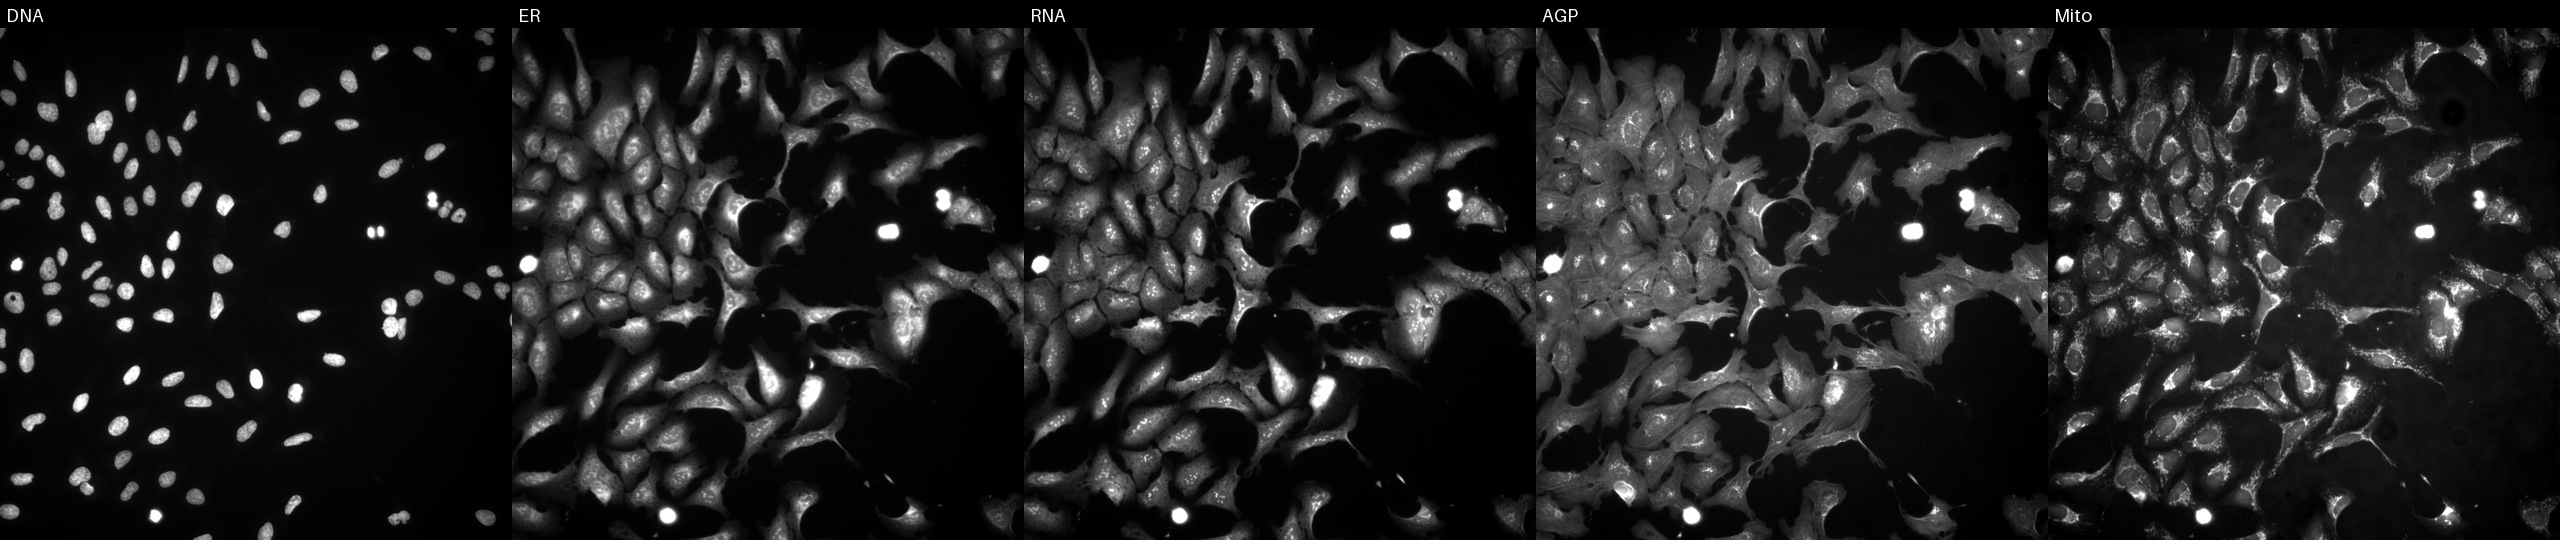
This image strip shows the five Cell Painting channels for a single field of U2OS cells overexpressing GPR119 via ORF transduction. The five panels, left to right, show DNA (nuclei); ER (endoplasmic reticulum); RNA (nucleoli and cytoplasmic RNA); AGP (actin cytoskeleton, Golgi, and plasma membrane); Mito (mitochondria).